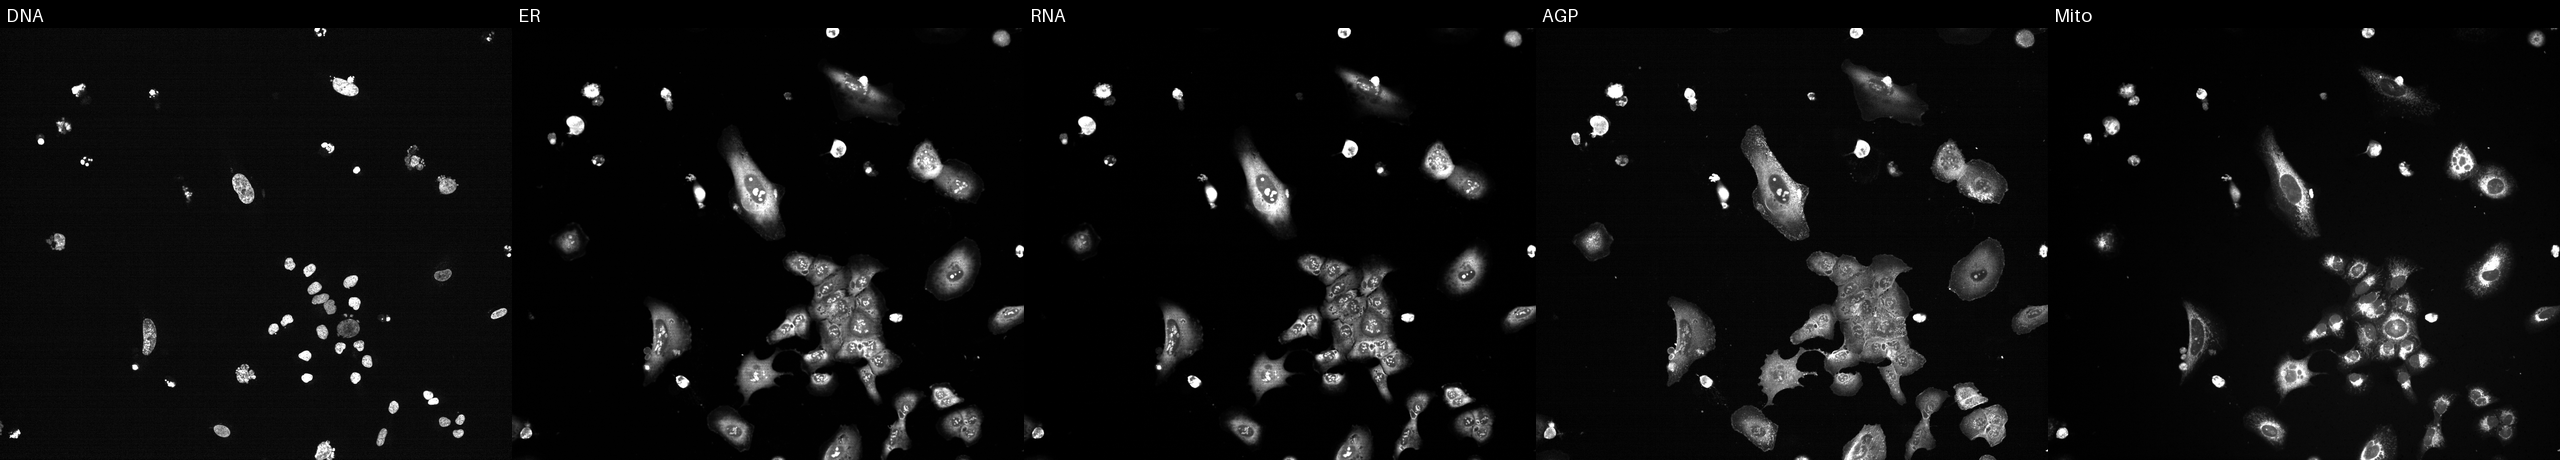
Five-channel Cell Painting image of U2OS cells with PLK1 knocked out by CRISPR (positive control) (JUMP id JCP2022_805264). The five panels, left to right, show DNA, ER, RNA, AGP, and Mito.